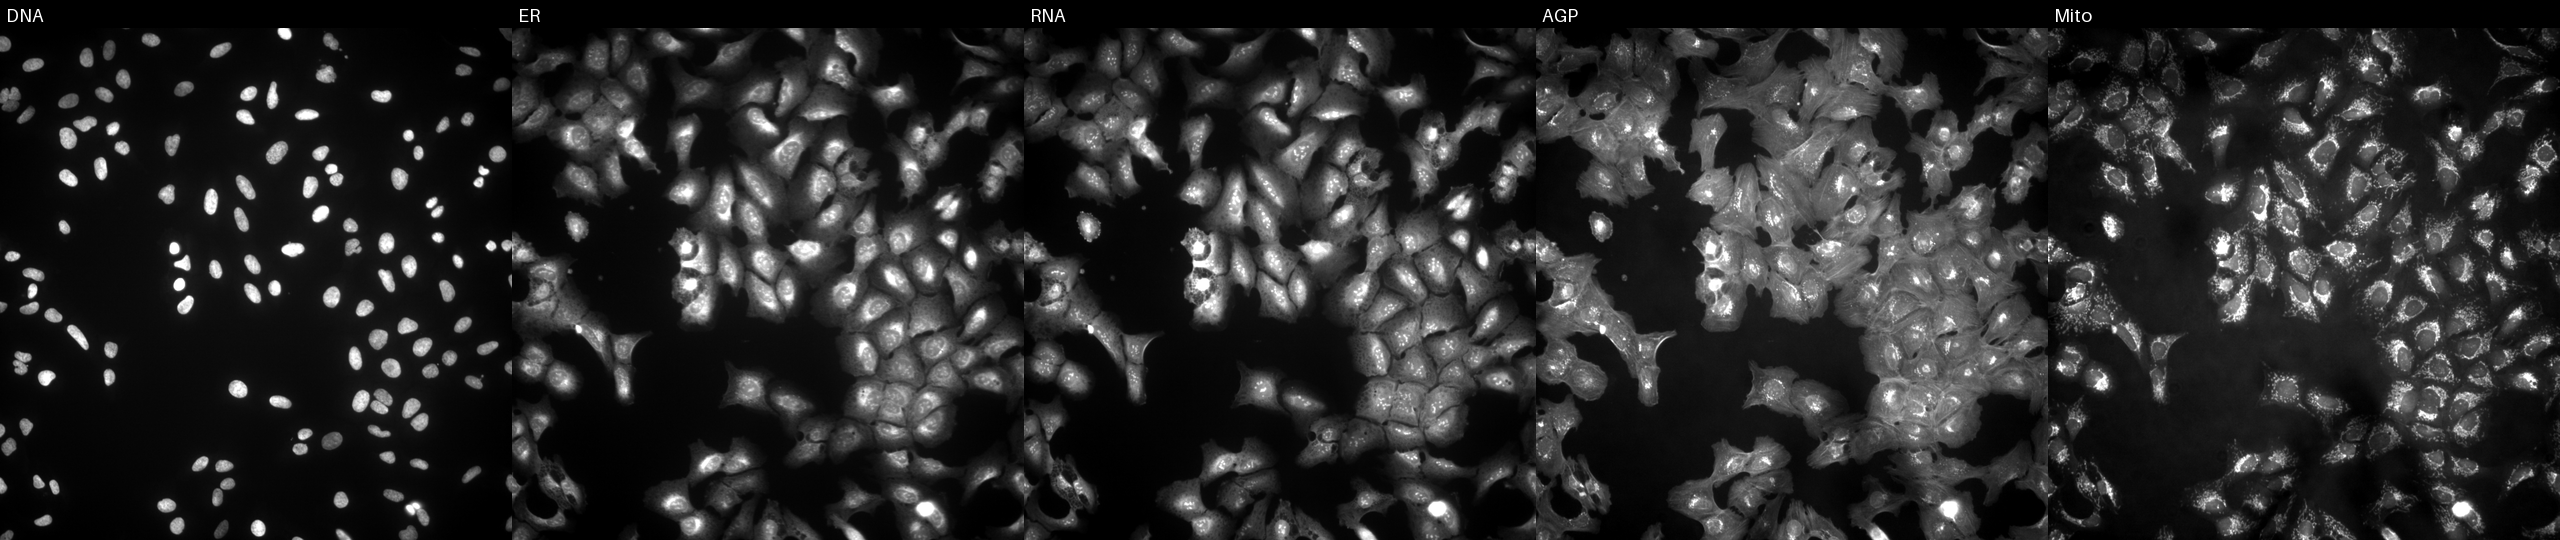
Five-channel Cell Painting image of U2OS cells transduced with an ORF construct for NMUR2 (JUMP id JCP2022_908096). Panels show, left to right, DNA (nuclei); ER (endoplasmic reticulum); RNA (nucleoli and cytoplasmic RNA); AGP (actin cytoskeleton, Golgi, and plasma membrane); Mito (mitochondria). Source 4, plate BR00123506, well C24.